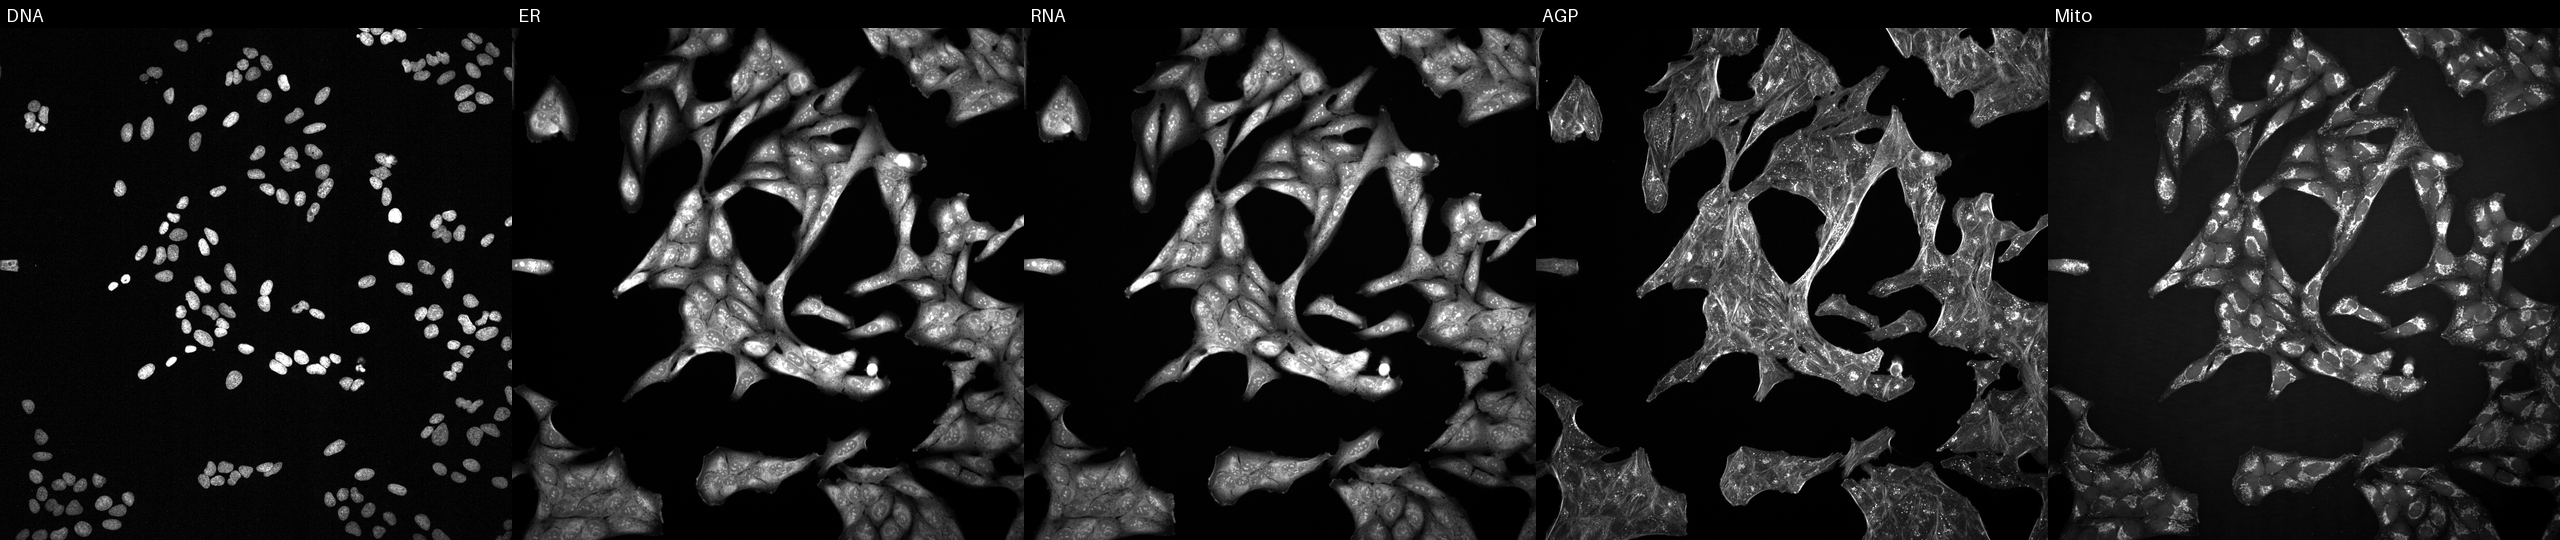
This image strip shows the five Cell Painting channels for a single field of U2OS cells treated with a small-molecule compound. Channels (left→right): DNA, ER, RNA, AGP, and Mito.